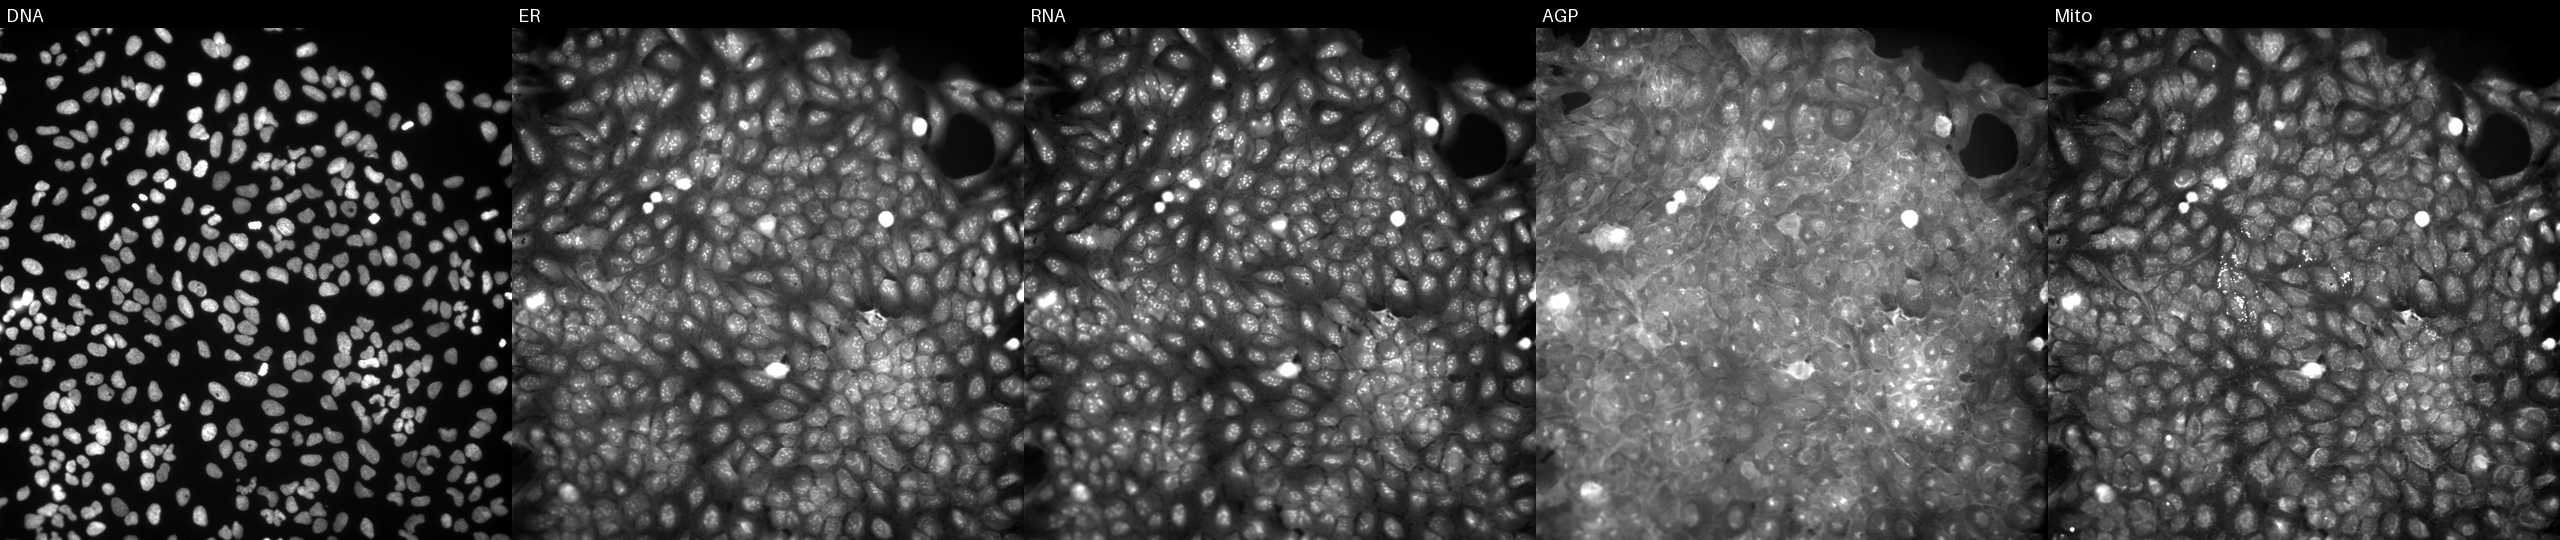
Five-channel Cell Painting image of U2OS cells exposed to a small-molecule compound (InChIKey KQCQEDQQQAKBDX-UHFFFAOYSA-N) (JUMP id JCP2022_046271). Channels (left→right): DNA, ER, RNA, AGP, and Mito. Source 9, plate GR00003381, well Z13.